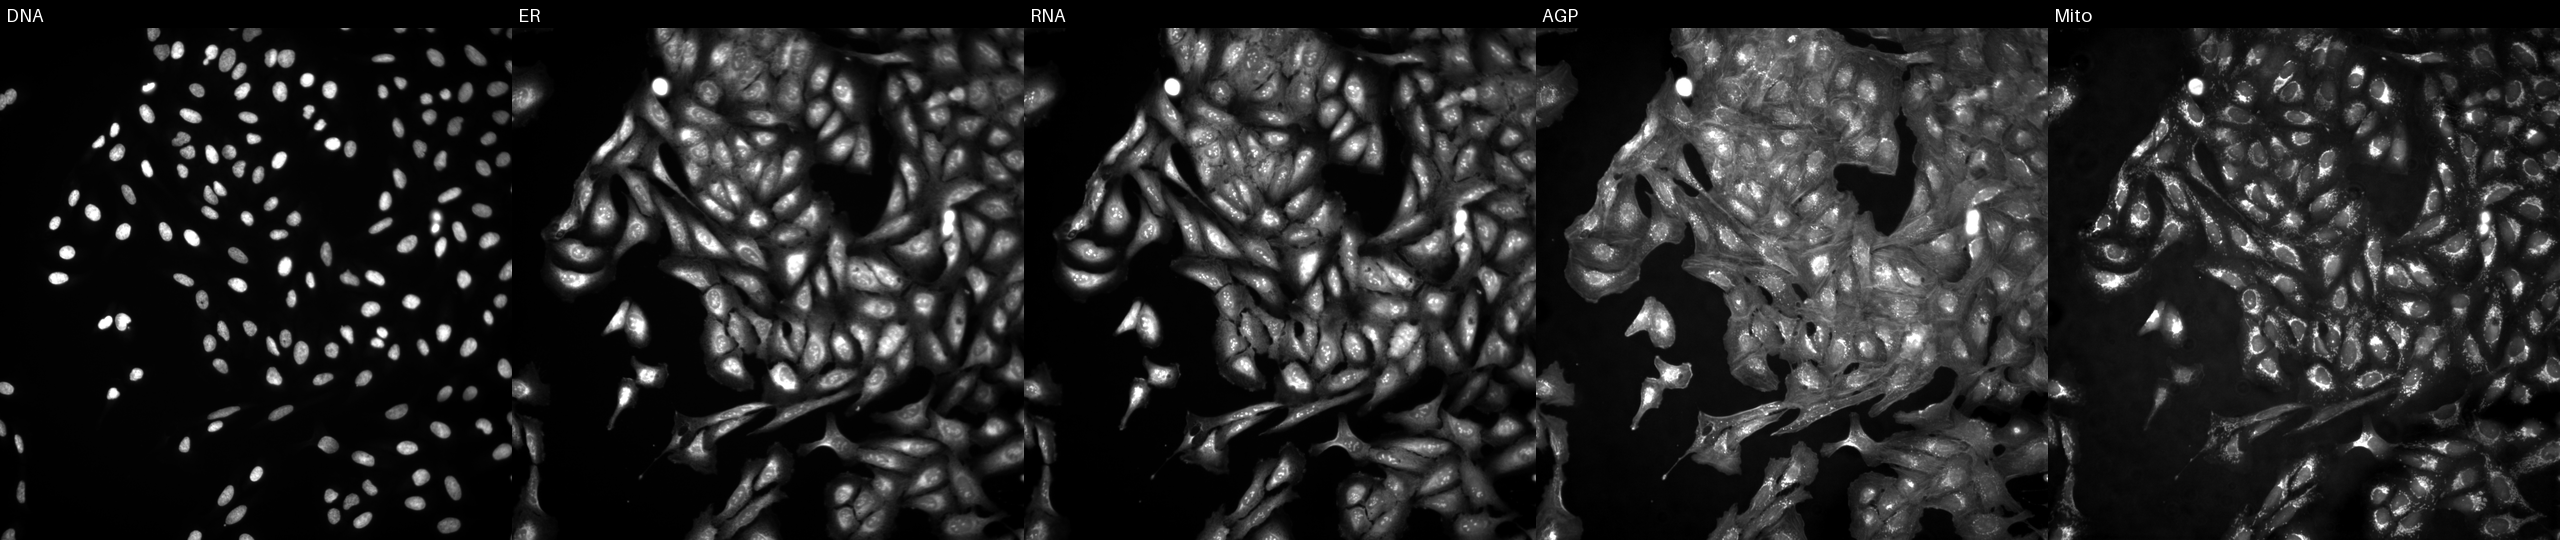
High-content fluorescence microscopy (Cell Painting). Cell line: U2OS. Perturbation: in an empty control well (no perturbation) (JUMP id JCP2022_999999). Channels (left→right): DNA (nuclei); ER (endoplasmic reticulum); RNA (nucleoli and cytoplasmic RNA); AGP (actin cytoskeleton, Golgi, and plasma membrane); Mito (mitochondria). Source 4, plate BR00124793, well E20.